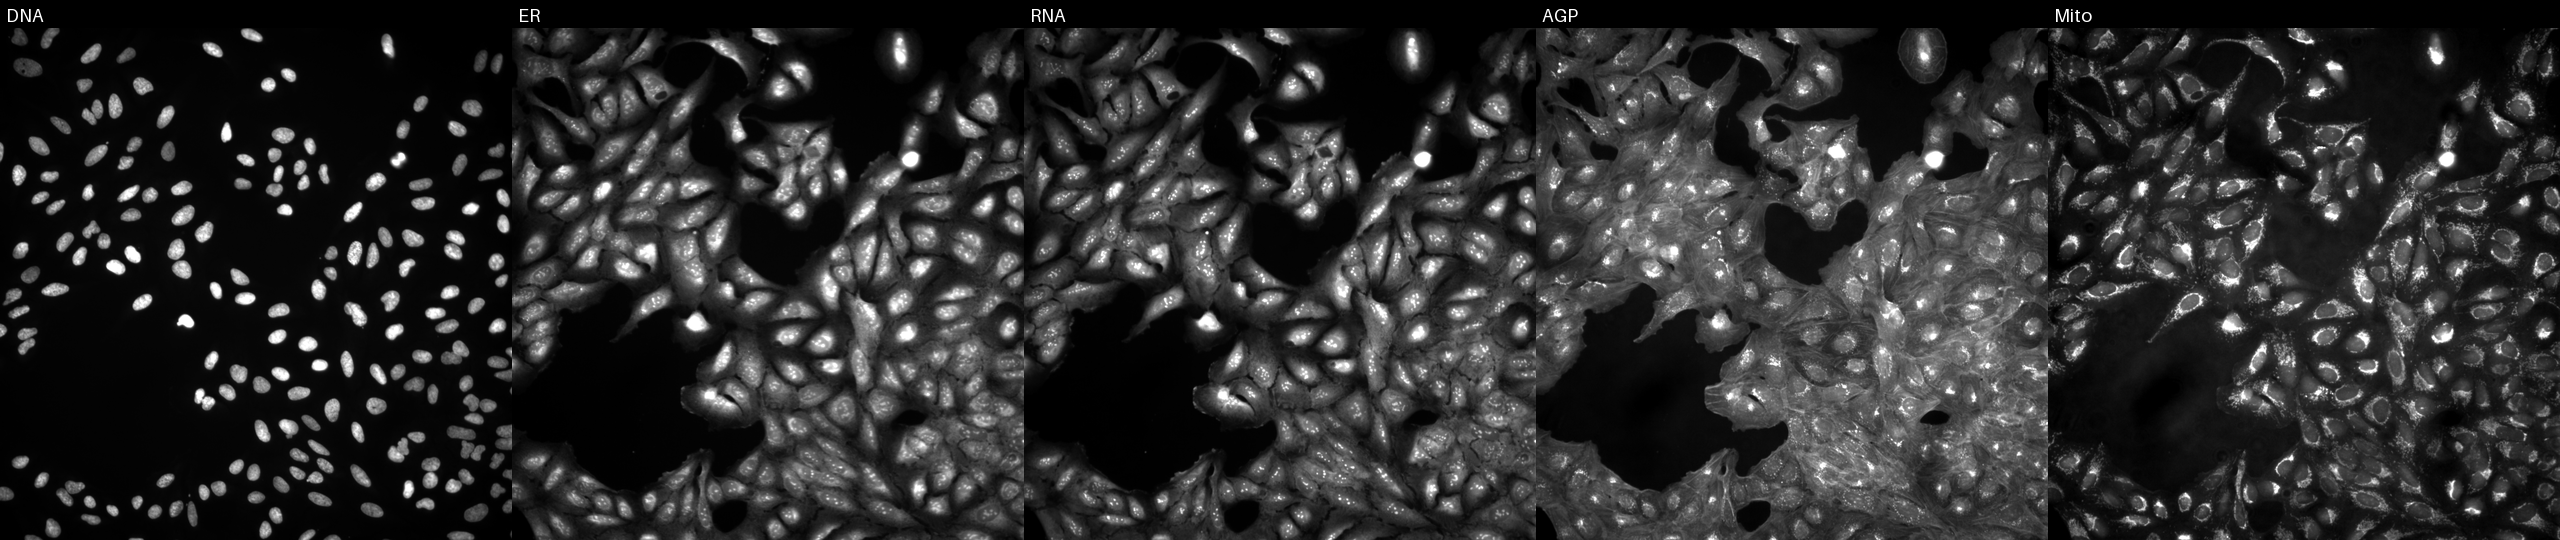
This image strip shows the five Cell Painting channels for a single field of U2OS cells in an empty control well (no perturbation). Channels (left→right): DNA, ER, RNA, AGP, and Mito.